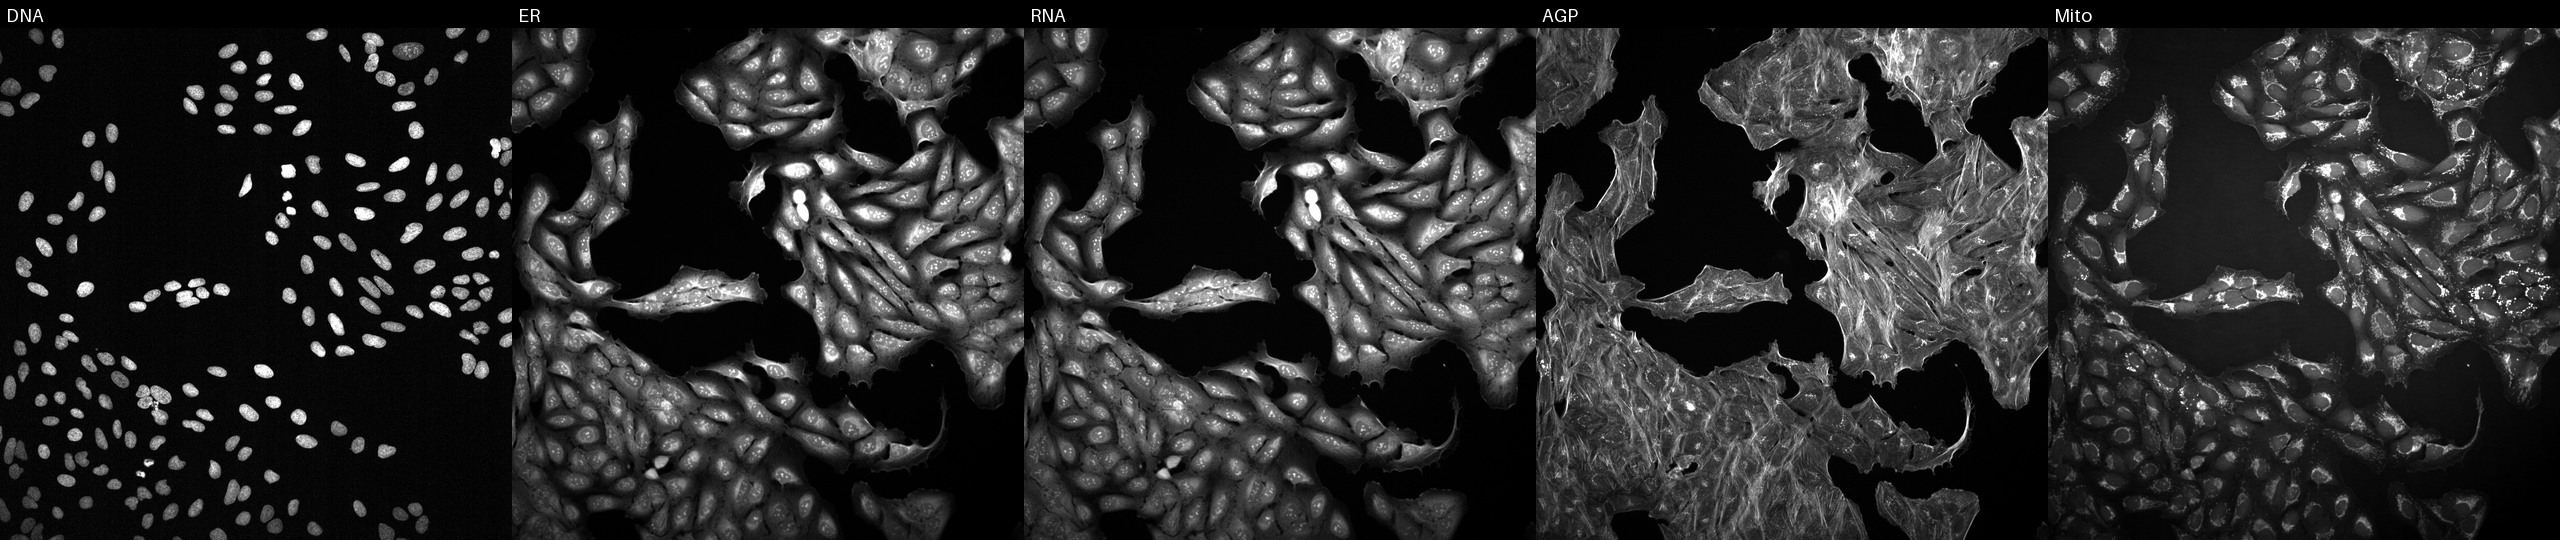
This image strip shows the five Cell Painting channels for a single field of U2OS cells treated with a small-molecule compound (InChIKey TZDUHAJSIBHXDL-UHFFFAOYSA-N) (JUMP id JCP2022_087693). Channels (left→right): DNA, ER, RNA, AGP, and Mito.